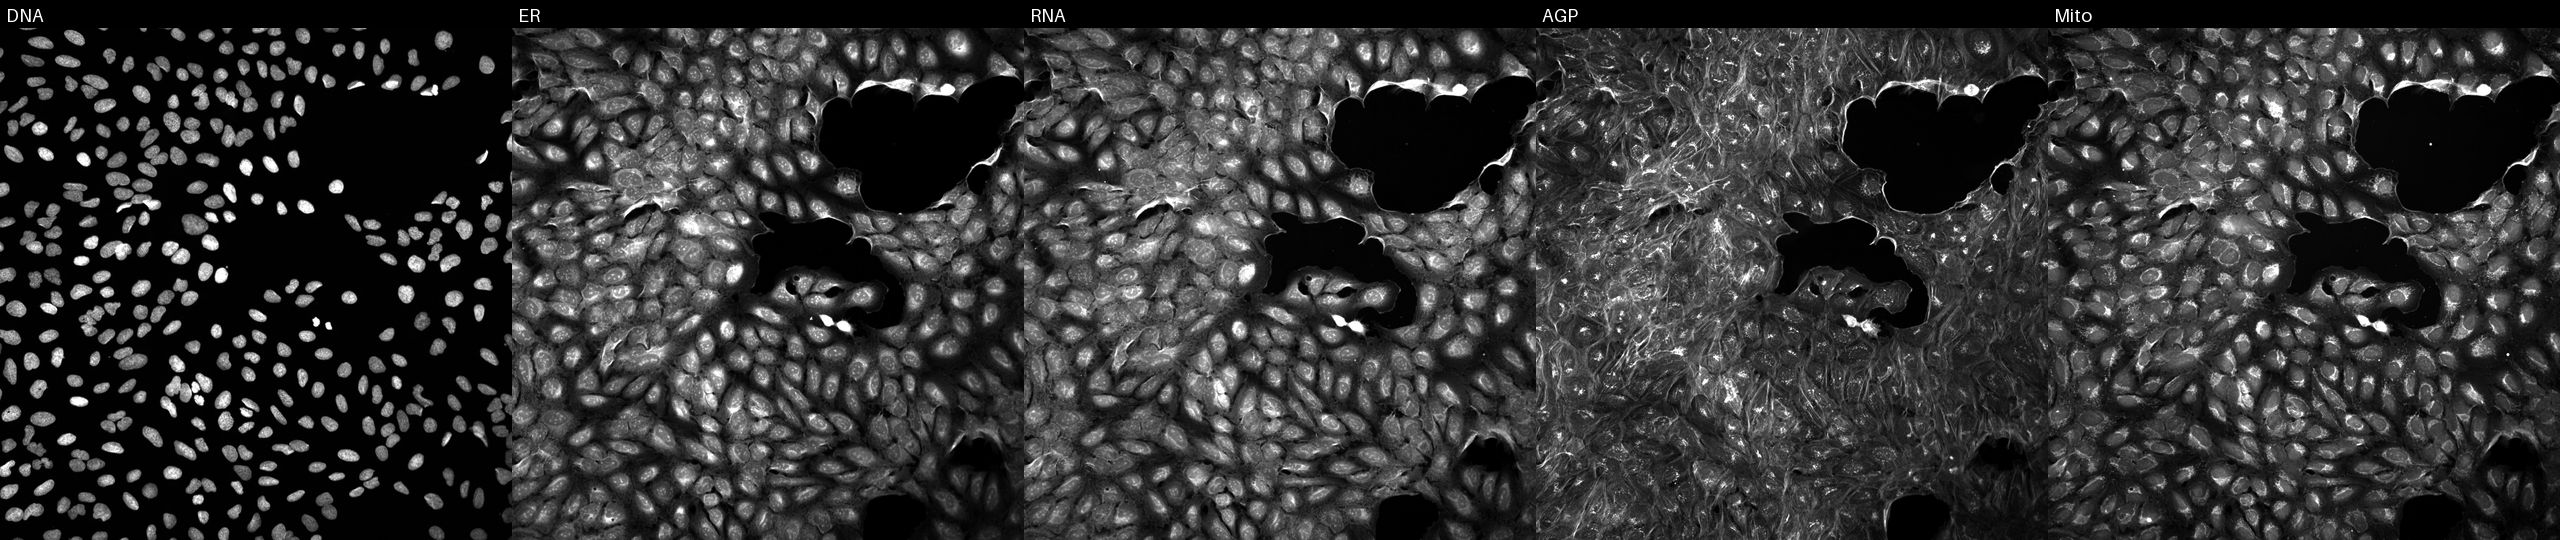
JUMP Cell Painting — COMPOUND plate. U2OS cells treated with a small-molecule compound (InChIKey FEJOULHSKJVETA-UHFFFAOYSA-N) (JUMP id JCP2022_020116). The five panels, left to right, show DNA, ER, RNA, AGP, and Mito. Source 5, plate APTJUM105, well L21.